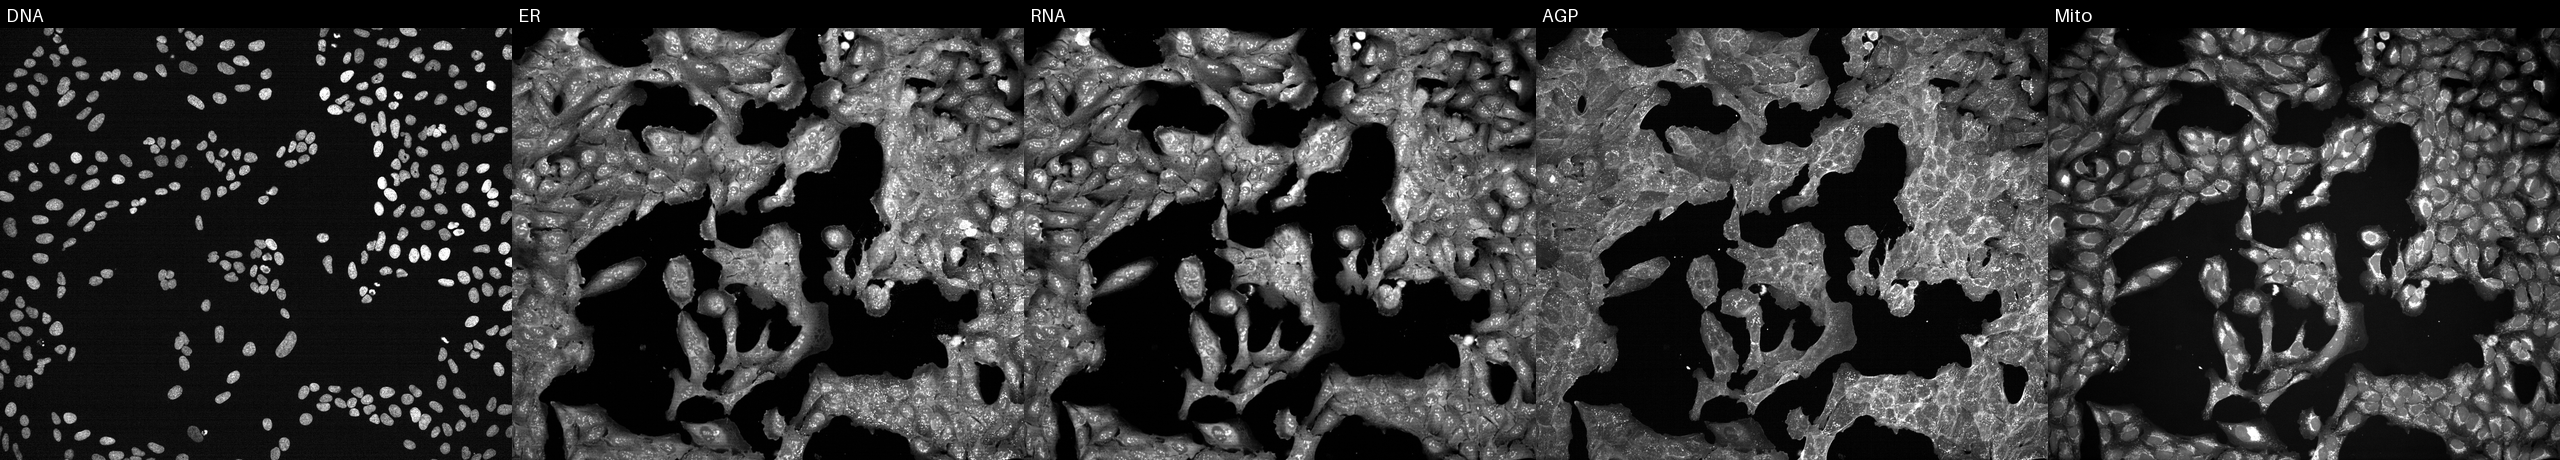
High-content fluorescence microscopy (Cell Painting). Cell line: U2OS. Perturbation: perturbed with a small-molecule compound (JUMP id JCP2022_016935). From left to right: DNA, ER, RNA, AGP, and Mito. Source 7, plate CP3-SC1-25, well E02.